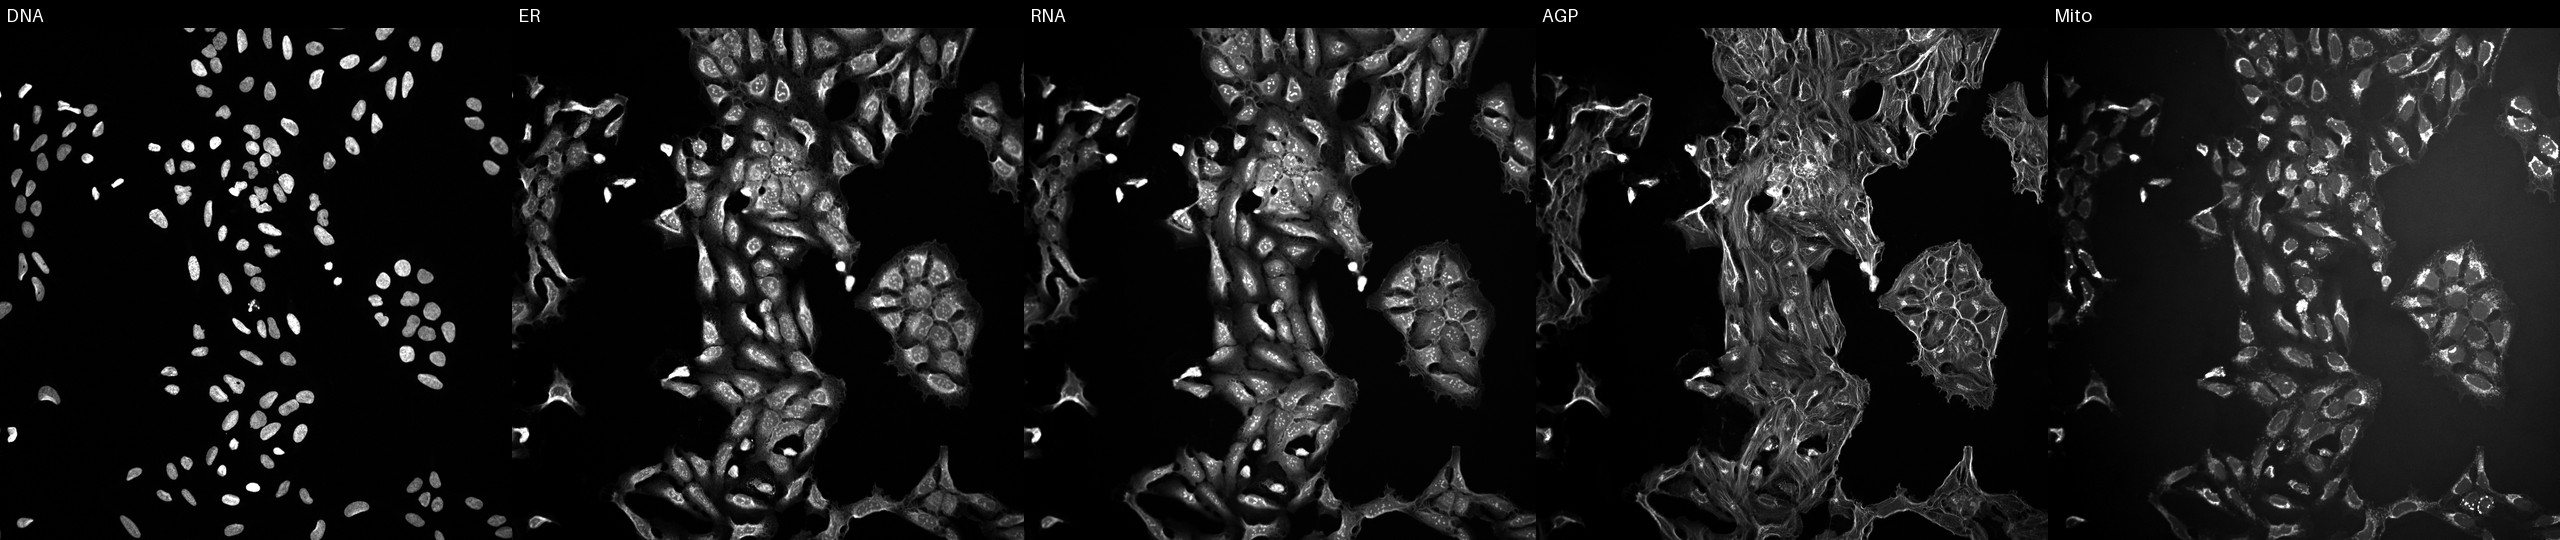
U2OS cells, Cell Painting assay, exposed to a small-molecule compound. Panels show, left to right, DNA (nuclei); ER (endoplasmic reticulum); RNA (nucleoli and cytoplasmic RNA); AGP (actin cytoskeleton, Golgi, and plasma membrane); Mito (mitochondria). Each panel is percentile-stretched 16-bit fluorescence.